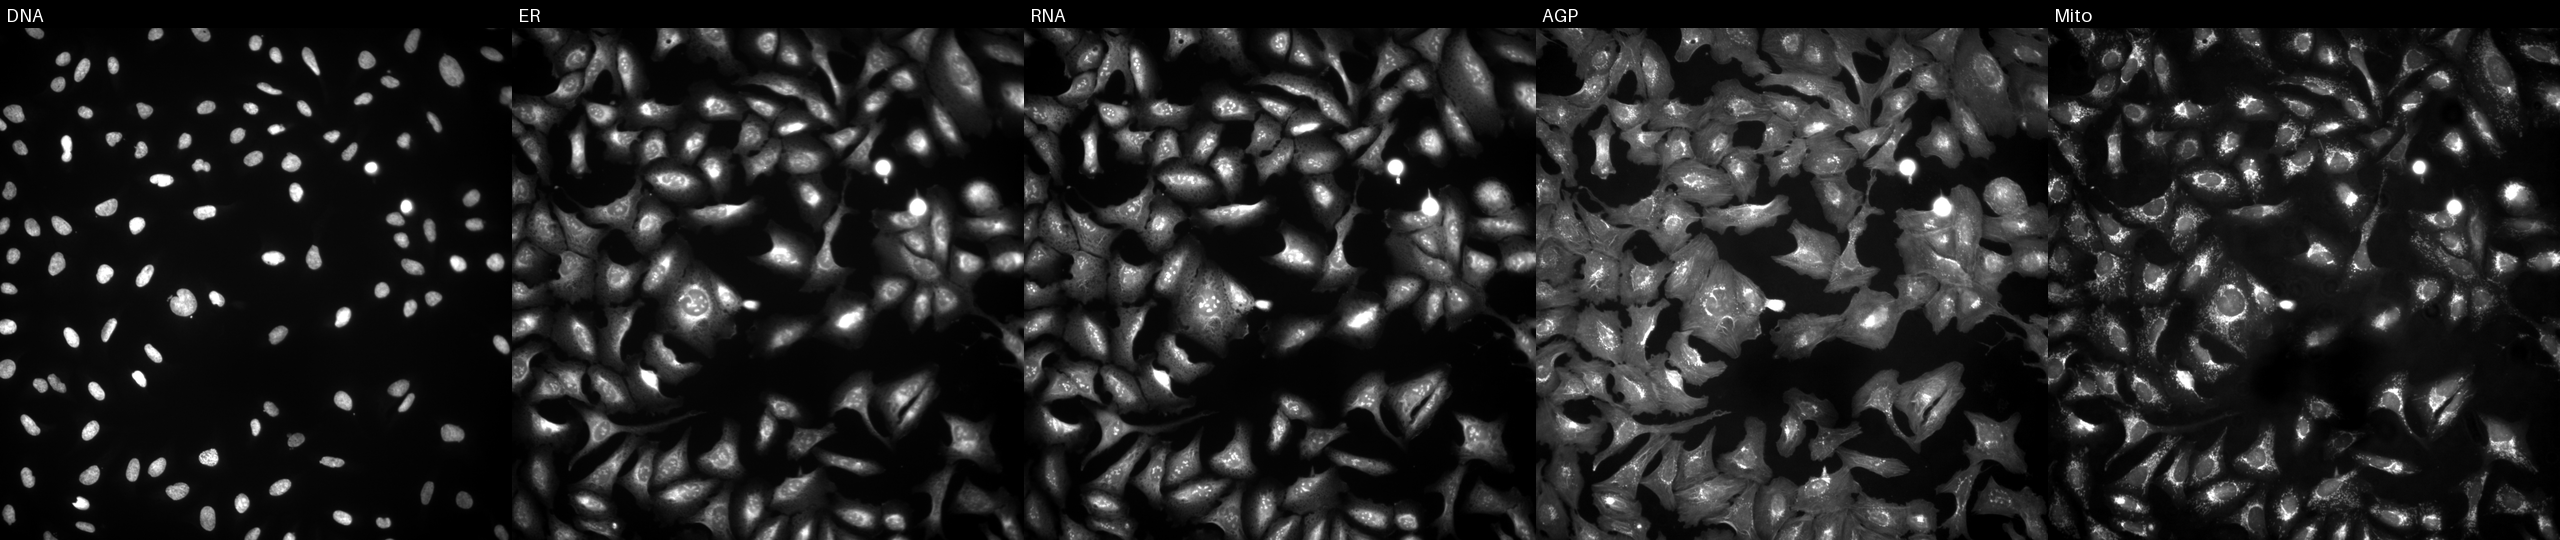
JUMP Cell Painting — ORF plate. U2OS cells transduced with an ORF construct for TMEM39A. Channels (left→right): DNA, ER, RNA, AGP, and Mito.